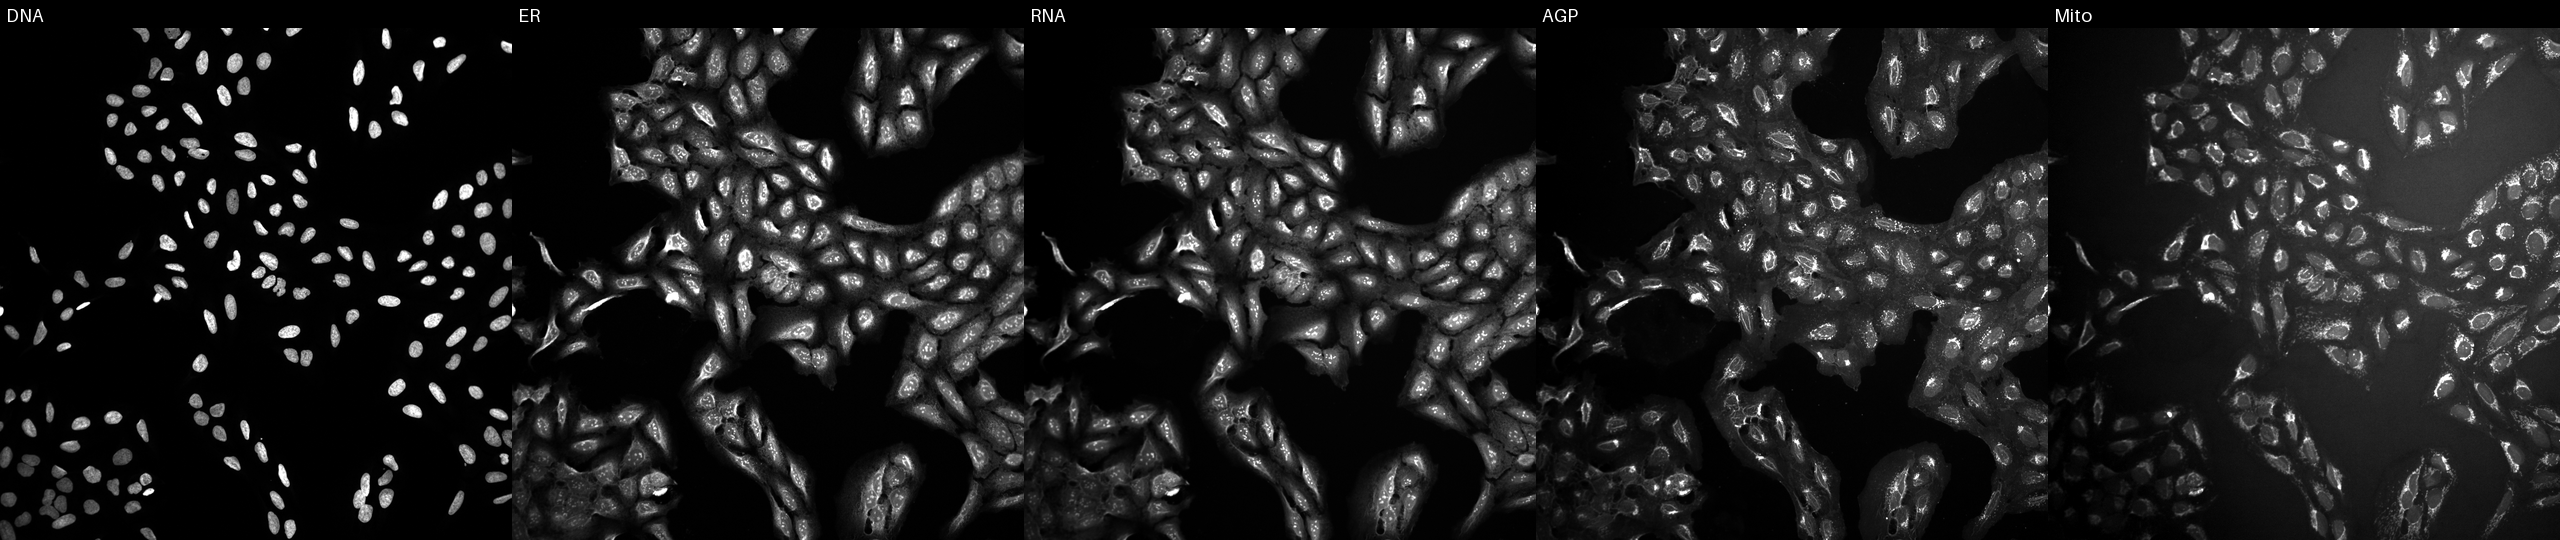
High-content fluorescence microscopy (Cell Painting). Cell line: U2OS. Perturbation: treated with DMSO vehicle only (negative control) (JUMP id JCP2022_033924). The five panels, left to right, show DNA, ER, RNA, AGP, and Mito.